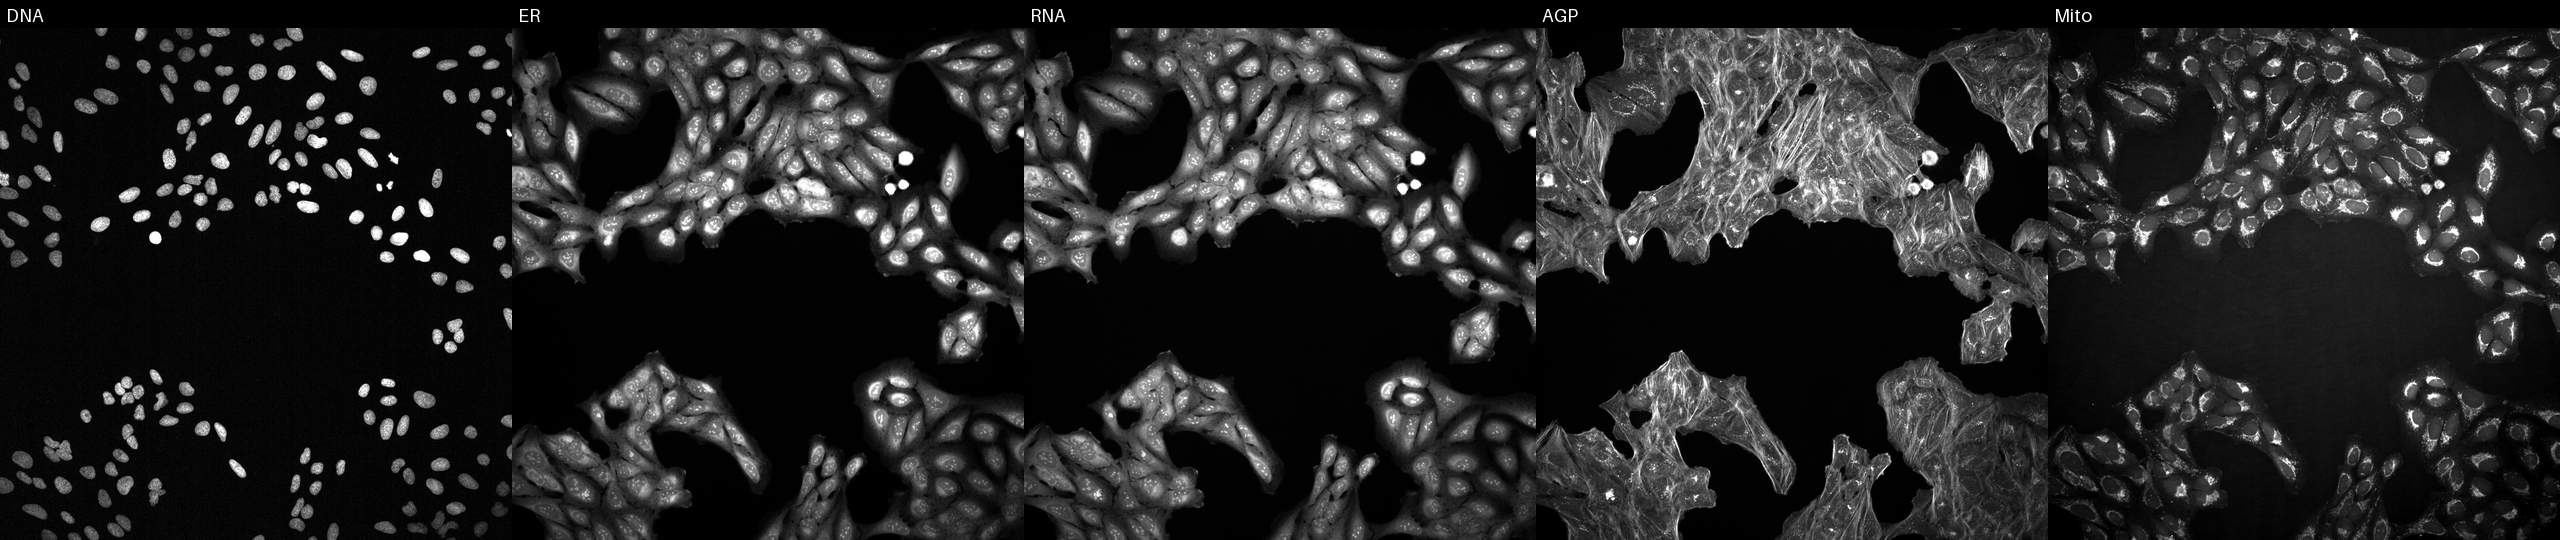
From left to right: Hoechst 33342, concanavalin A, SYTO 14, phalloidin and WGA, MitoTracker. U2OS osteosarcoma cells perturbed with a small-molecule compound (InChIKey HAQDEJPEAKWAAM-UHFFFAOYSA-N) [SMILES: CCOC(=O)C1=C(C)N=C(C)C(C(=O)OC)C1c1cccc(Cl)c1Cl] (JUMP id JCP2022_028940). Cell Painting assay, JUMP-CP dataset.